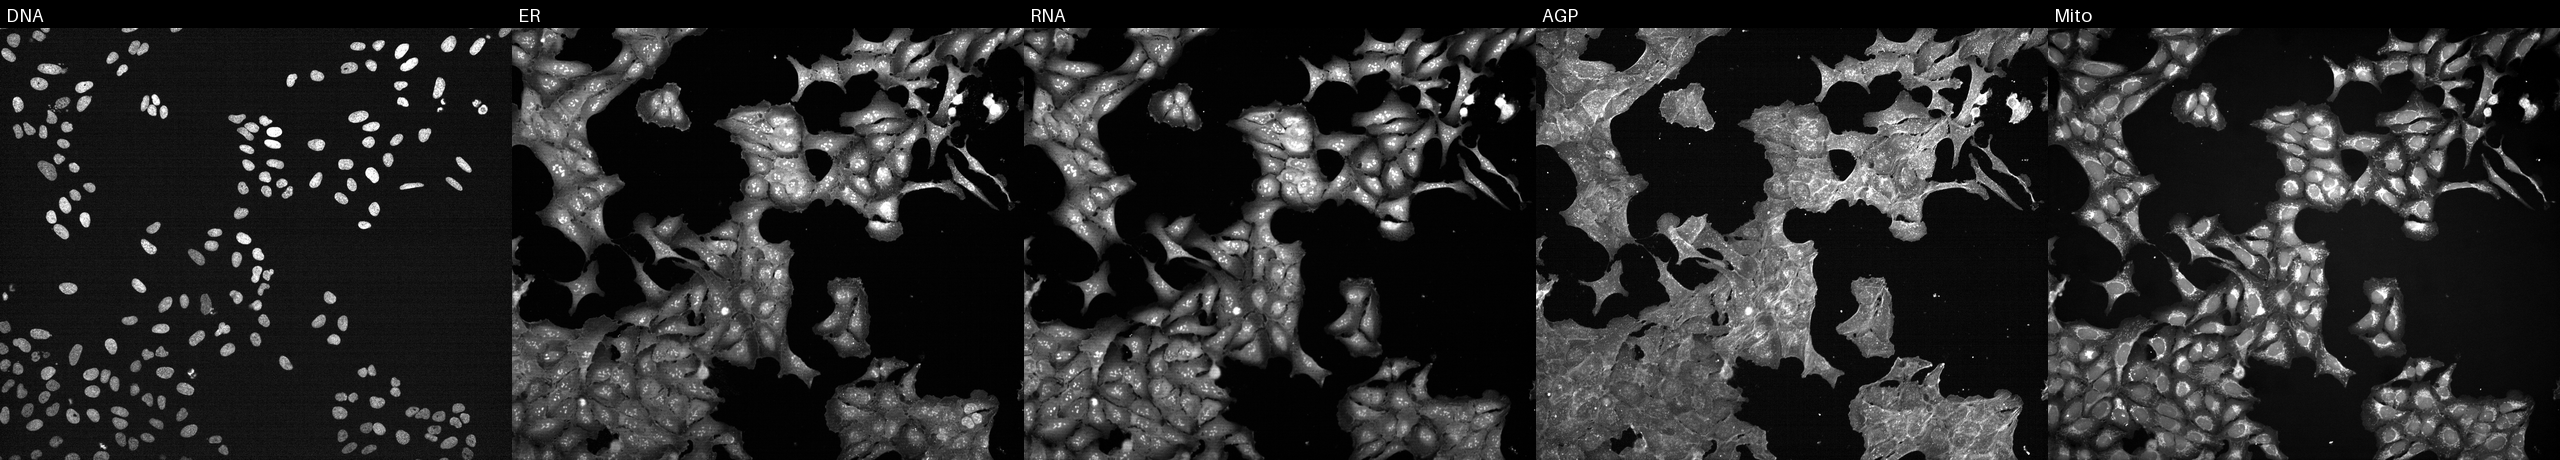
U2OS cells, Cell Painting assay, exposed to a small-molecule compound (InChIKey RIJLVEAXPNLDTC-UHFFFAOYSA-N) [SMILES: O=C(N=c1nc2cccc(-c3ccc(CN4CCS(=O)(=O)CC4)cc3)n2[nH]1)C1CC1] (JUMP id JCP2022_078581). Channels (left→right): DNA, ER, RNA, AGP, and Mito. Each panel is percentile-stretched 16-bit fluorescence. Source 7, plate CP2-SC1-25, well N12.